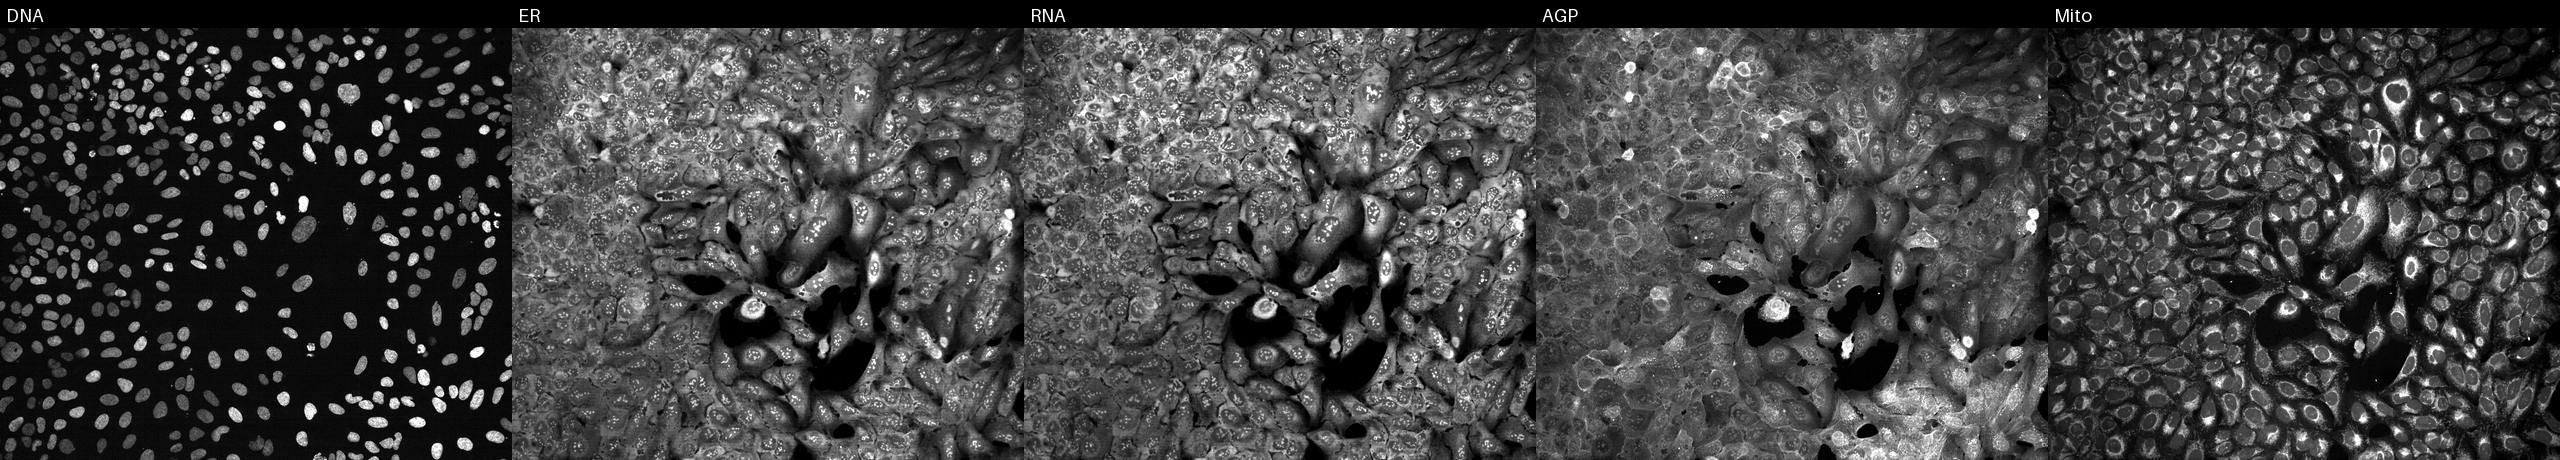
From left to right: Hoechst 33342, concanavalin A, SYTO 14, phalloidin and WGA, MitoTracker. U2OS osteosarcoma cells CRISPR-edited to disrupt CYP4A11 (JUMP id JCP2022_801649). Cell Painting assay, JUMP-CP dataset. Source 13, plate CP-CC9-R4-04, well A05.